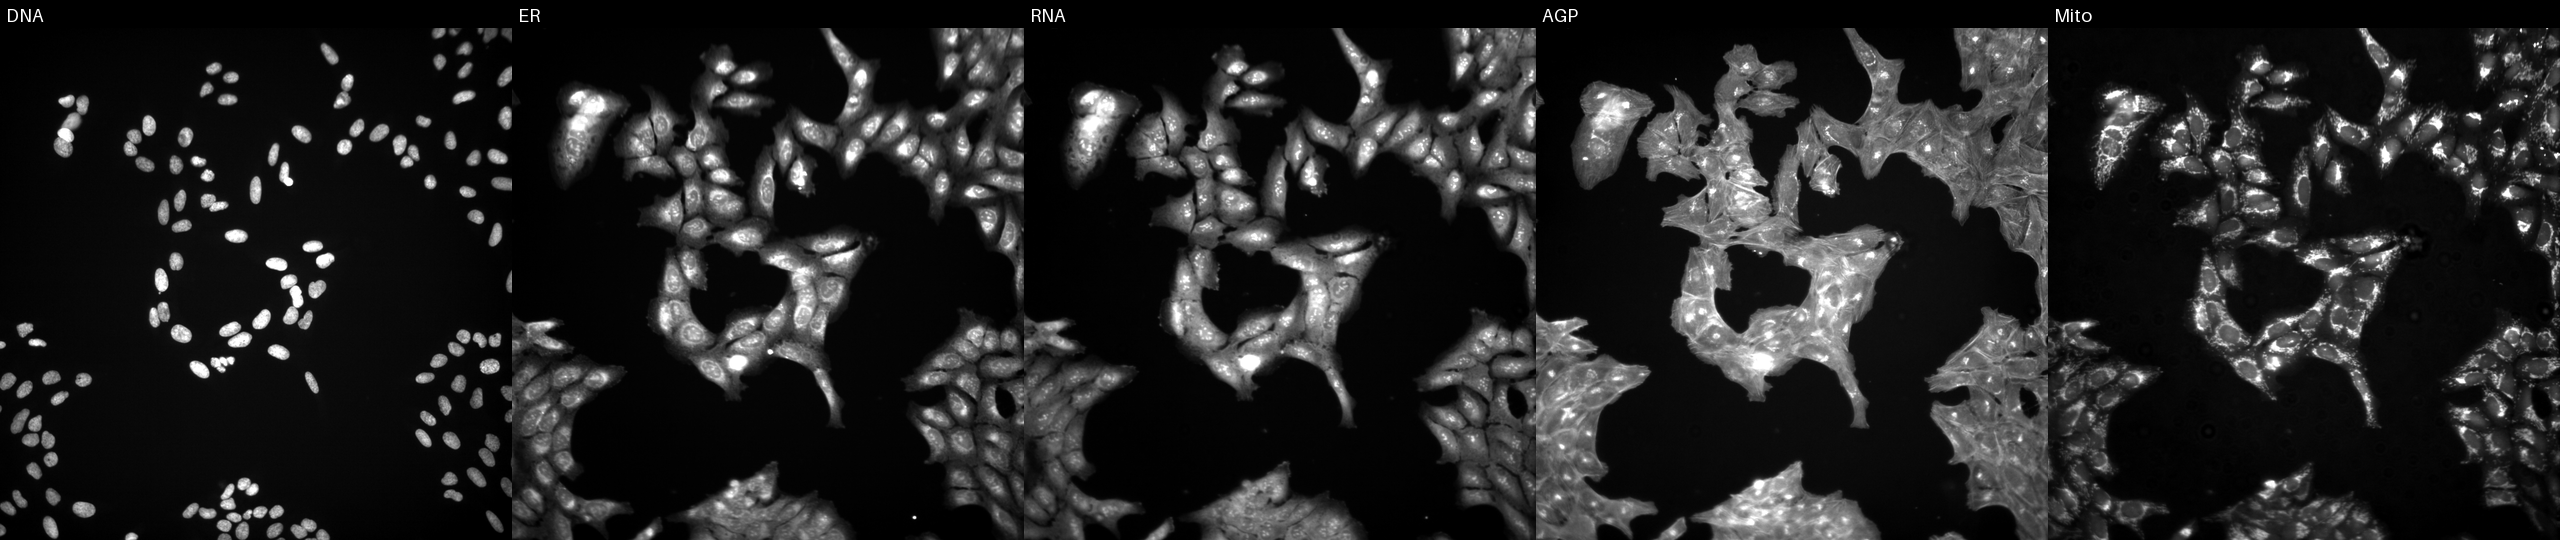
High-content fluorescence microscopy (Cell Painting). Cell line: U2OS. Perturbation: treated with a small-molecule compound (InChIKey LEVWYRKDKASIDU-UHFFFAOYSA-N) [SMILES: NC(CSSCC(N)C(=O)O)C(=O)O] (JUMP id JCP2022_048971). Panels show, left to right, Hoechst 33342, concanavalin A, SYTO 14, phalloidin and WGA, MitoTracker. Source 3, plate JCPQC051, well A18.